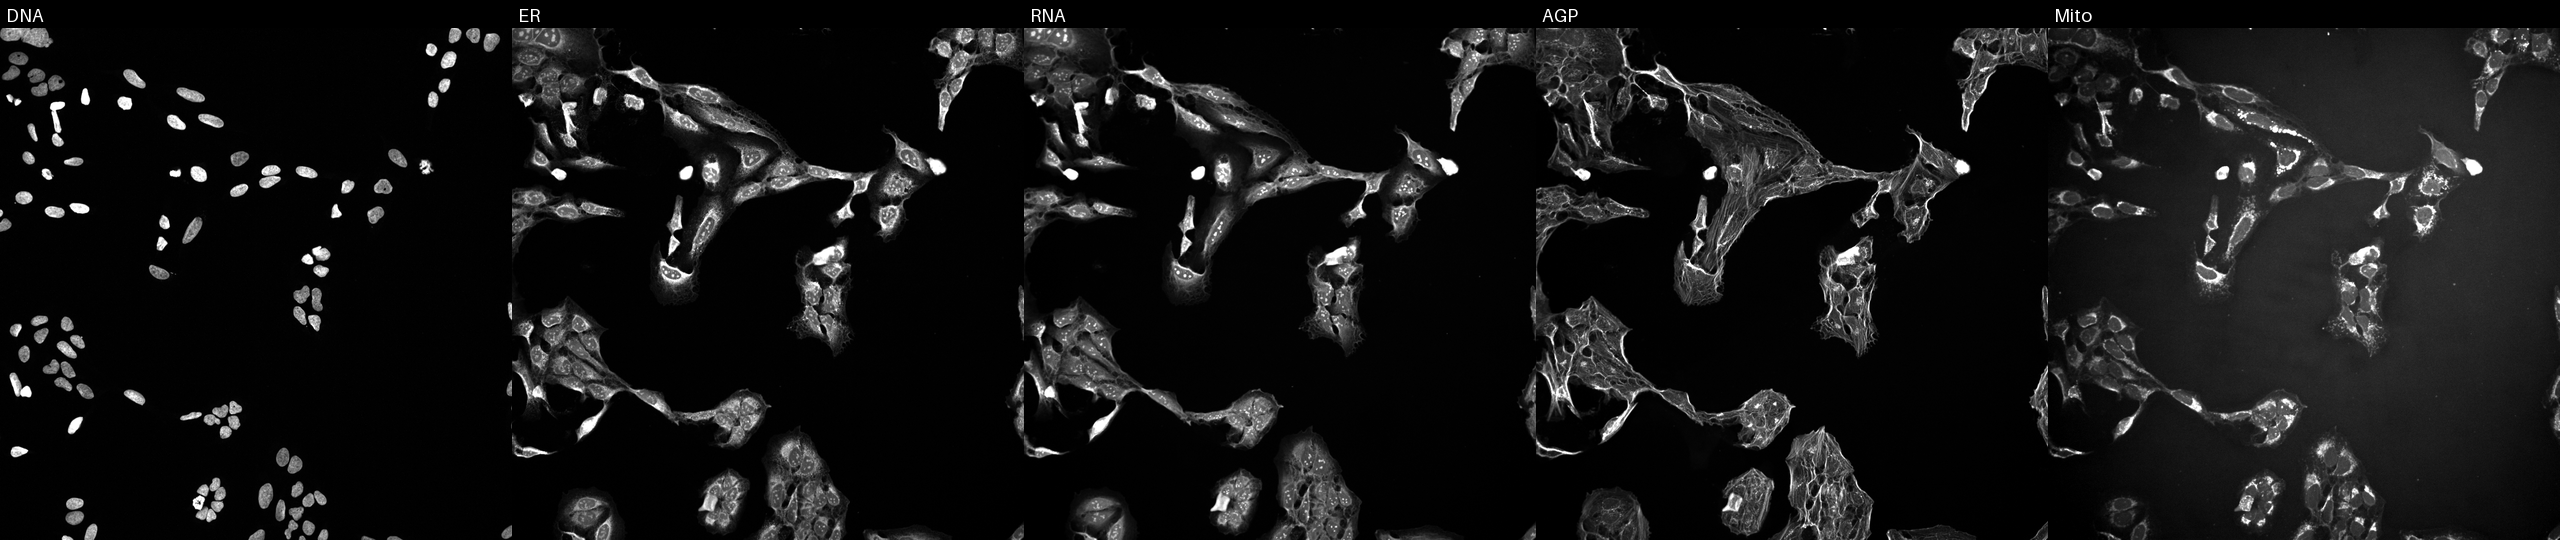
U2OS cells, Cell Painting assay, perturbed with a small-molecule compound (InChIKey RYMZZMVNJRMUDD-UHFFFAOYSA-N) (JUMP id JCP2022_081555). The five panels, left to right, show DNA (nuclei); ER (endoplasmic reticulum); RNA (nucleoli and cytoplasmic RNA); AGP (actin cytoskeleton, Golgi, and plasma membrane); Mito (mitochondria). Each panel is percentile-stretched 16-bit fluorescence.